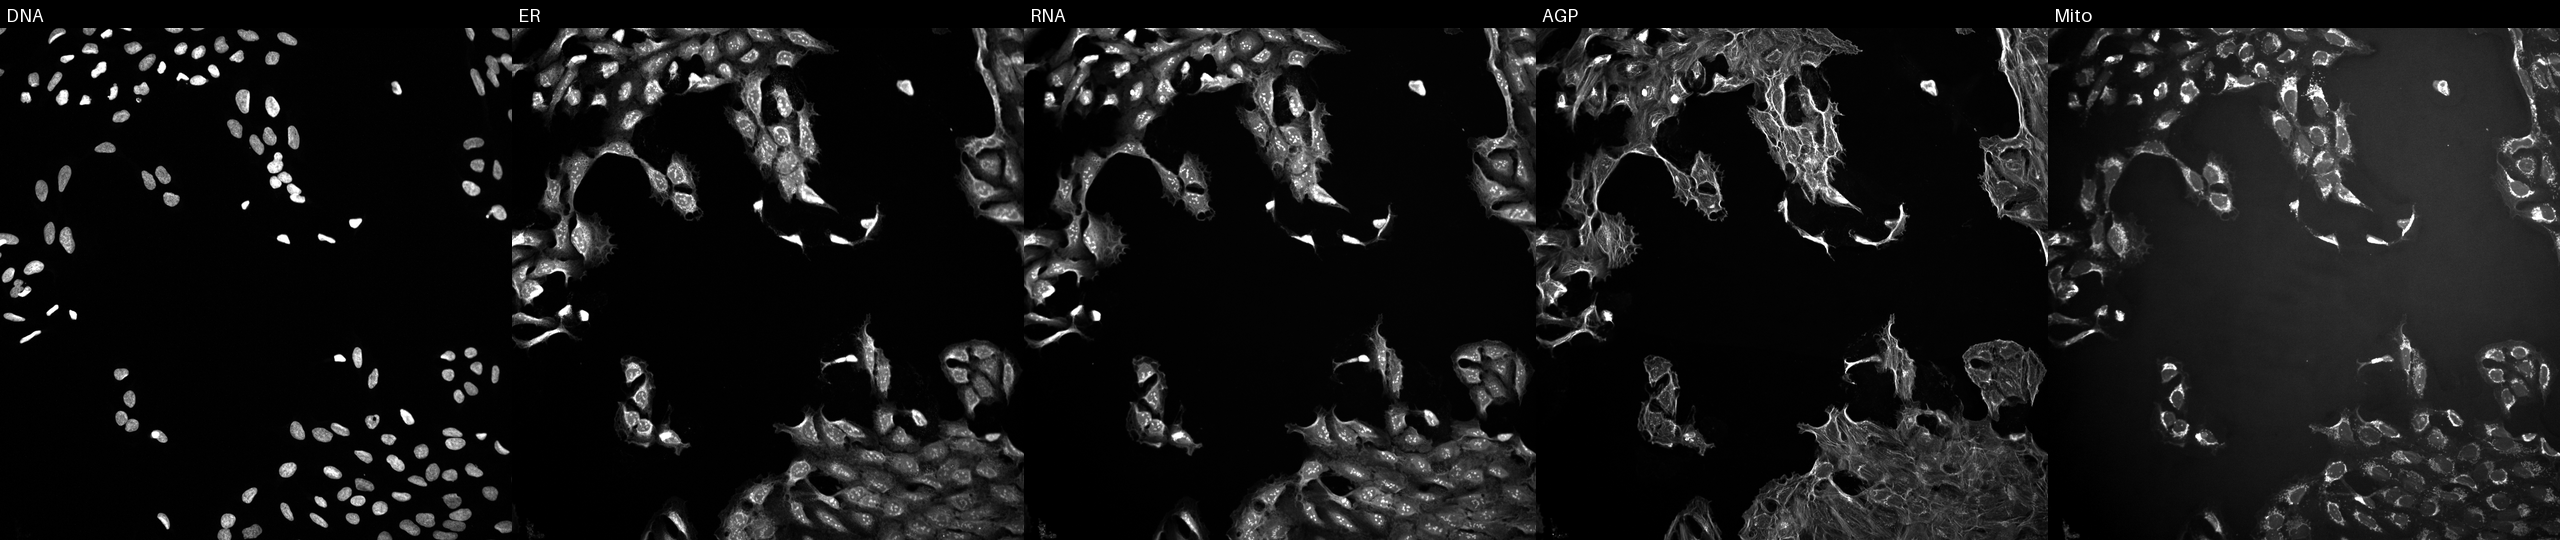
High-content fluorescence microscopy (Cell Painting). Cell line: U2OS. Perturbation: perturbed with a small-molecule compound (InChIKey HQGWKNGAKBPTBX-UHFFFAOYSA-N) [SMILES: COC1(C2=NCCN2)COc2ccccc2O1] (JUMP id JCP2022_031861). Channels (left→right): DNA (nuclei); ER (endoplasmic reticulum); RNA (nucleoli and cytoplasmic RNA); AGP (actin cytoskeleton, Golgi, and plasma membrane); Mito (mitochondria). Source 10, plate Dest210726-160150, well K18.